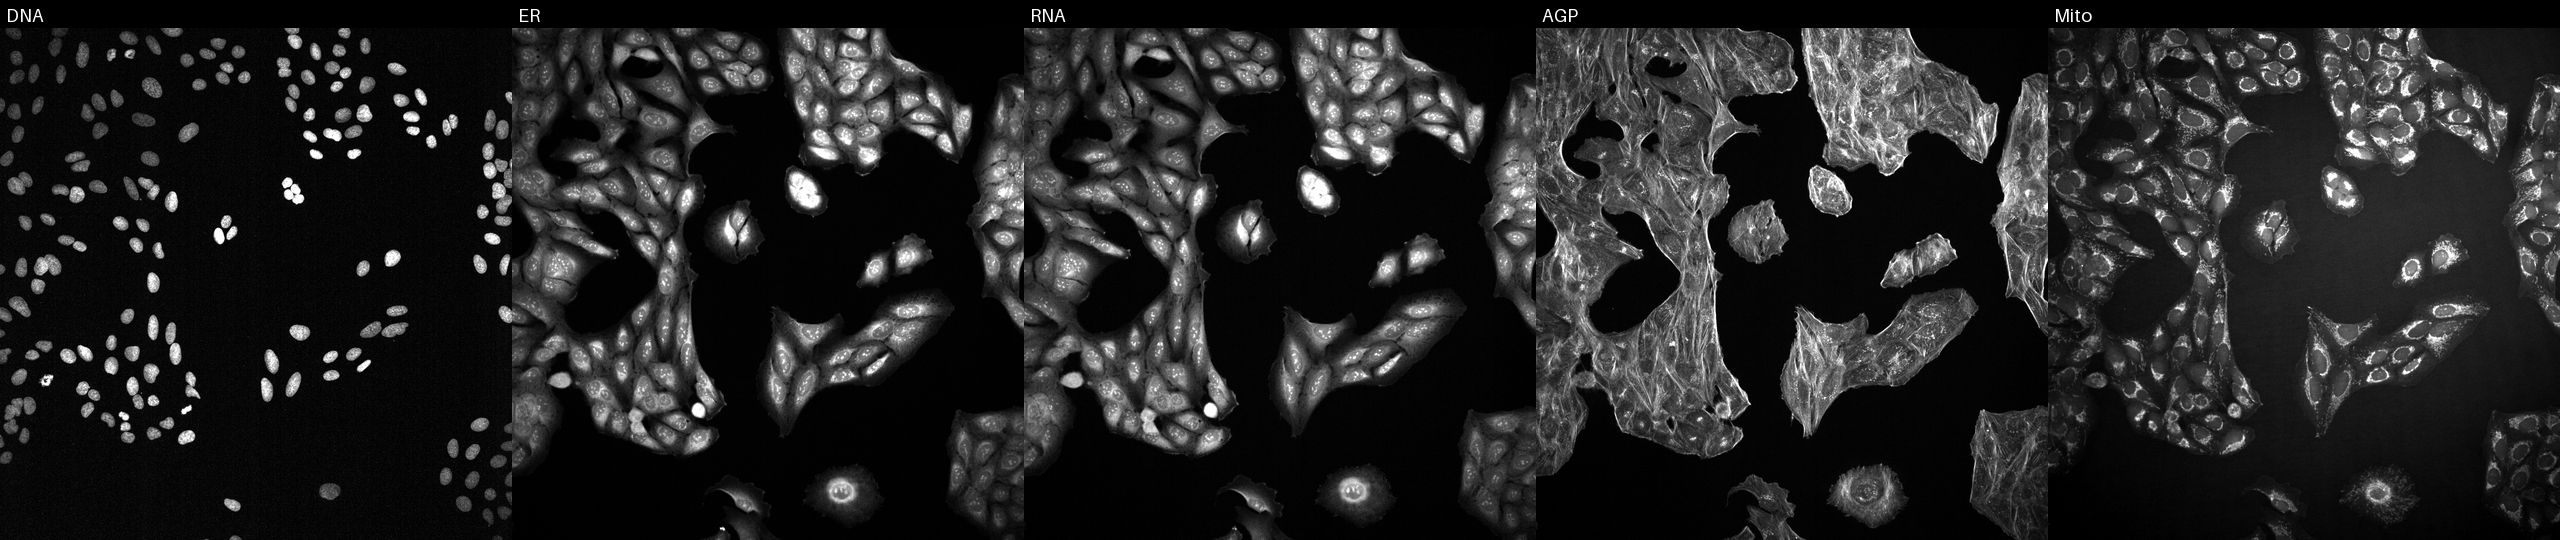
JUMP Cell Painting — TARGET2 plate. U2OS cells treated with a small-molecule compound (JUMP id JCP2022_094002). The five panels, left to right, show DNA, ER, RNA, AGP, and Mito.